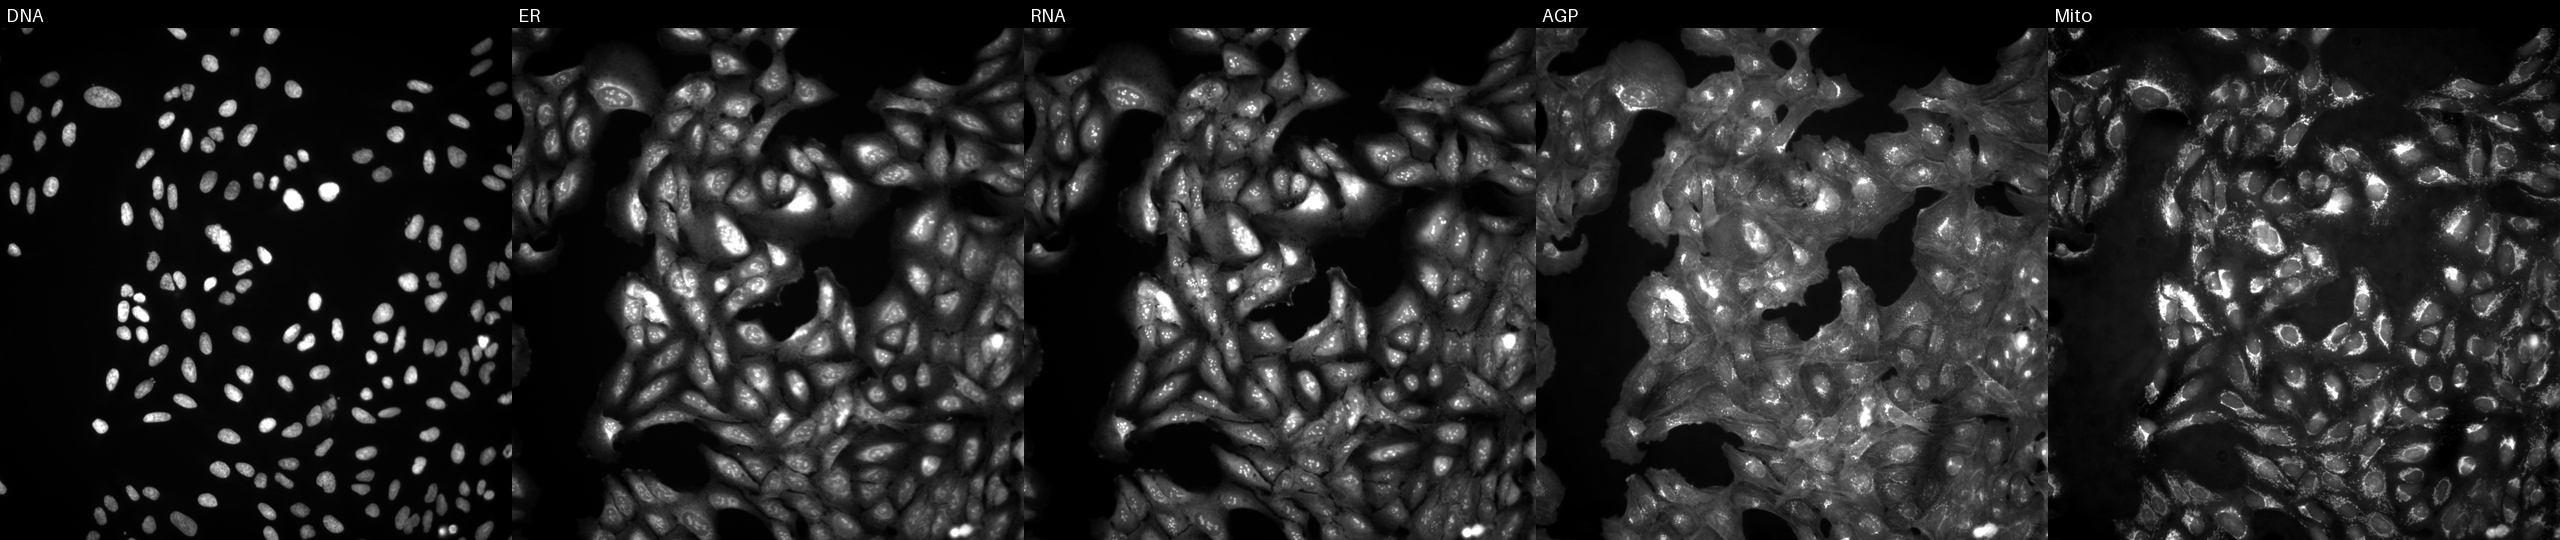
Panels show, left to right, DNA, ER, RNA, AGP, and Mito. U2OS osteosarcoma cells in an empty control well (no perturbation) (JUMP id JCP2022_999999). Cell Painting assay, JUMP-CP dataset.